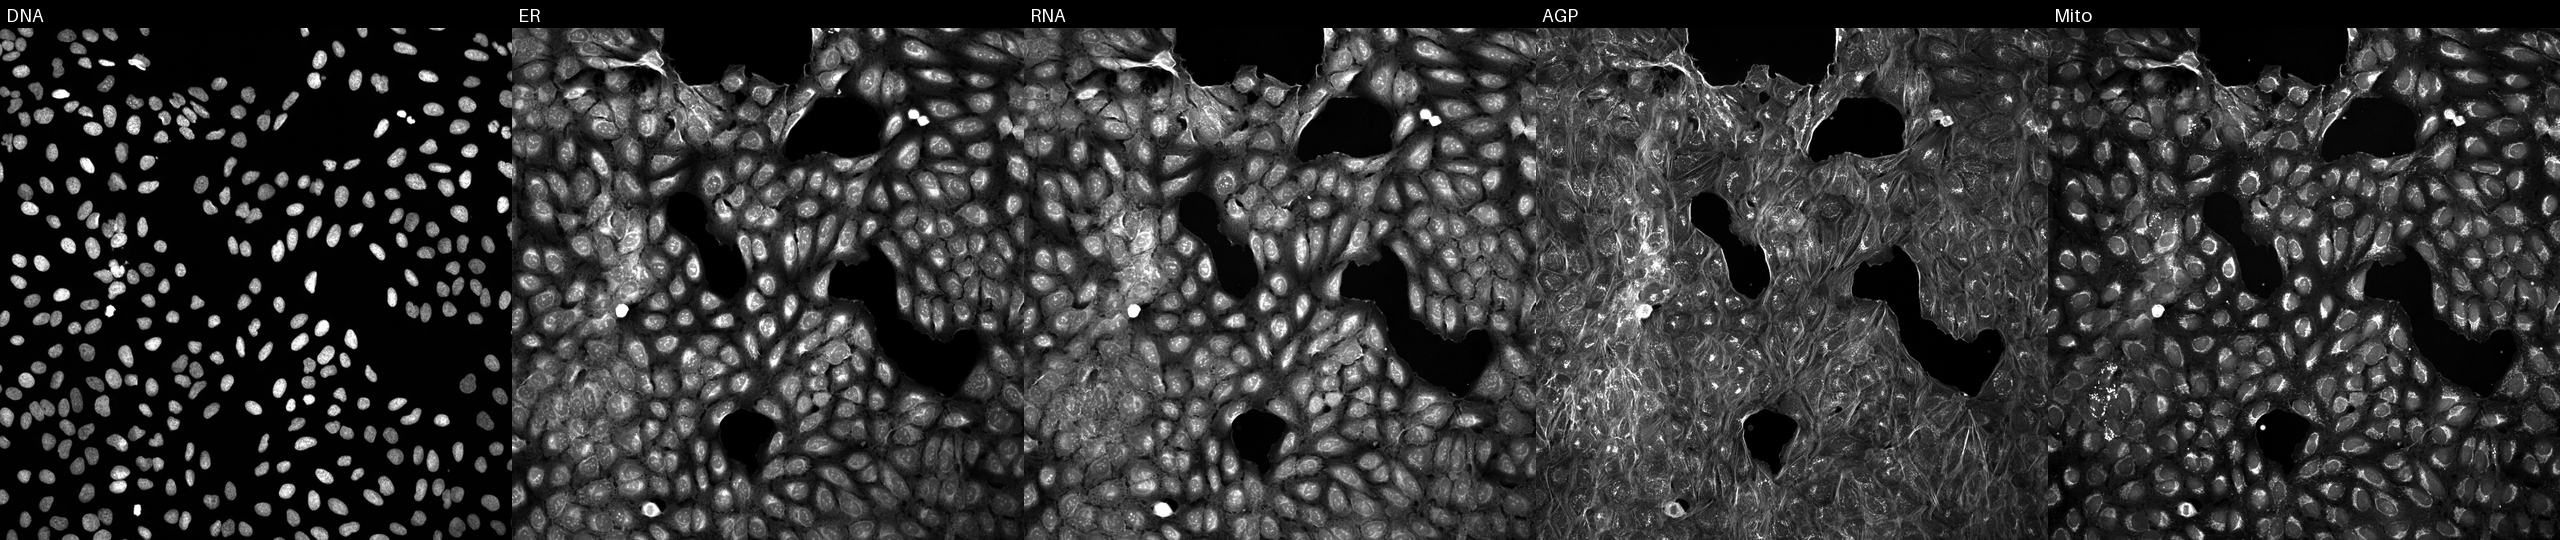
Five-channel Cell Painting image of U2OS cells exposed to a small-molecule compound (JUMP id JCP2022_072945). The five panels, left to right, show Hoechst 33342, concanavalin A, SYTO 14, phalloidin and WGA, MitoTracker.